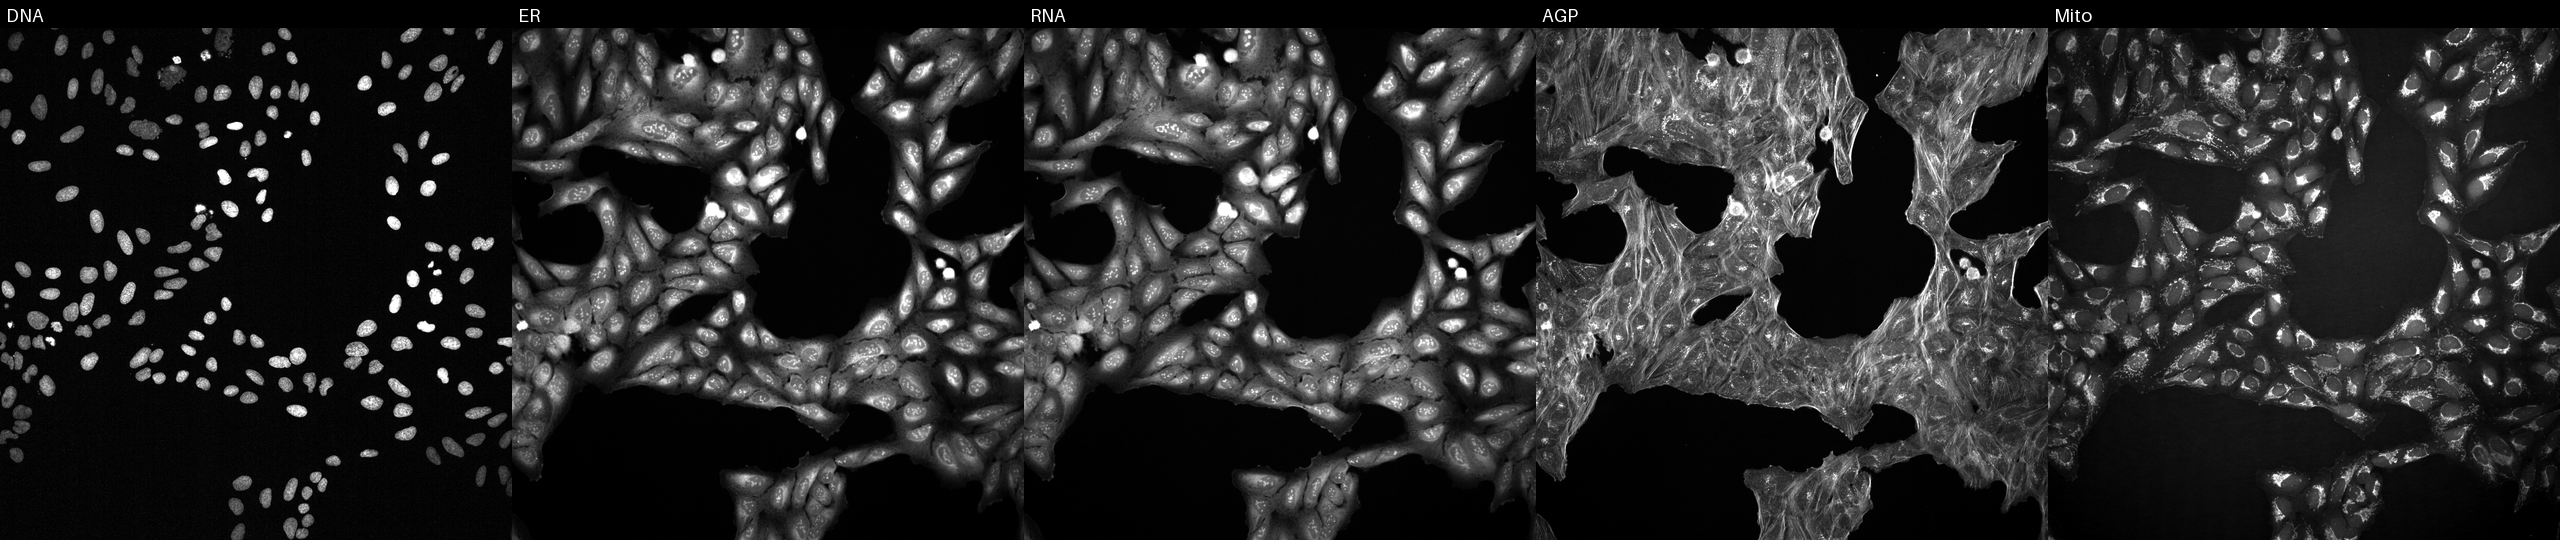
High-content fluorescence microscopy (Cell Painting). Cell line: U2OS. Perturbation: treated with DMSO vehicle only (negative control) (JUMP id JCP2022_033924). Channels (left→right): Hoechst 33342, concanavalin A, SYTO 14, phalloidin and WGA, MitoTracker.